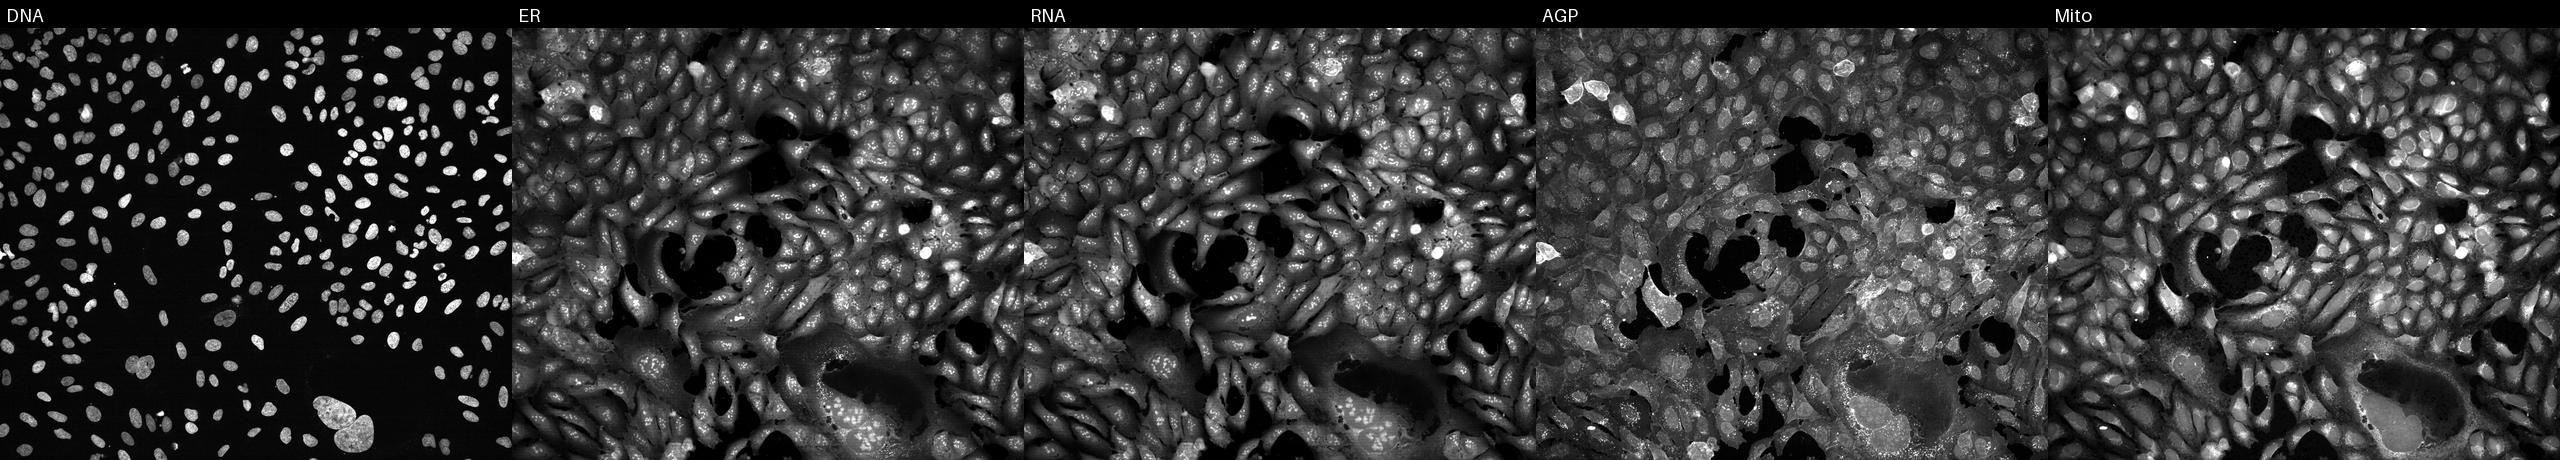
This image strip shows the five Cell Painting channels for a single field of U2OS cells following CRISPR knockout of CCNO (JUMP id JCP2022_801122). Panels show, left to right, Hoechst 33342, concanavalin A, SYTO 14, phalloidin and WGA, MitoTracker.